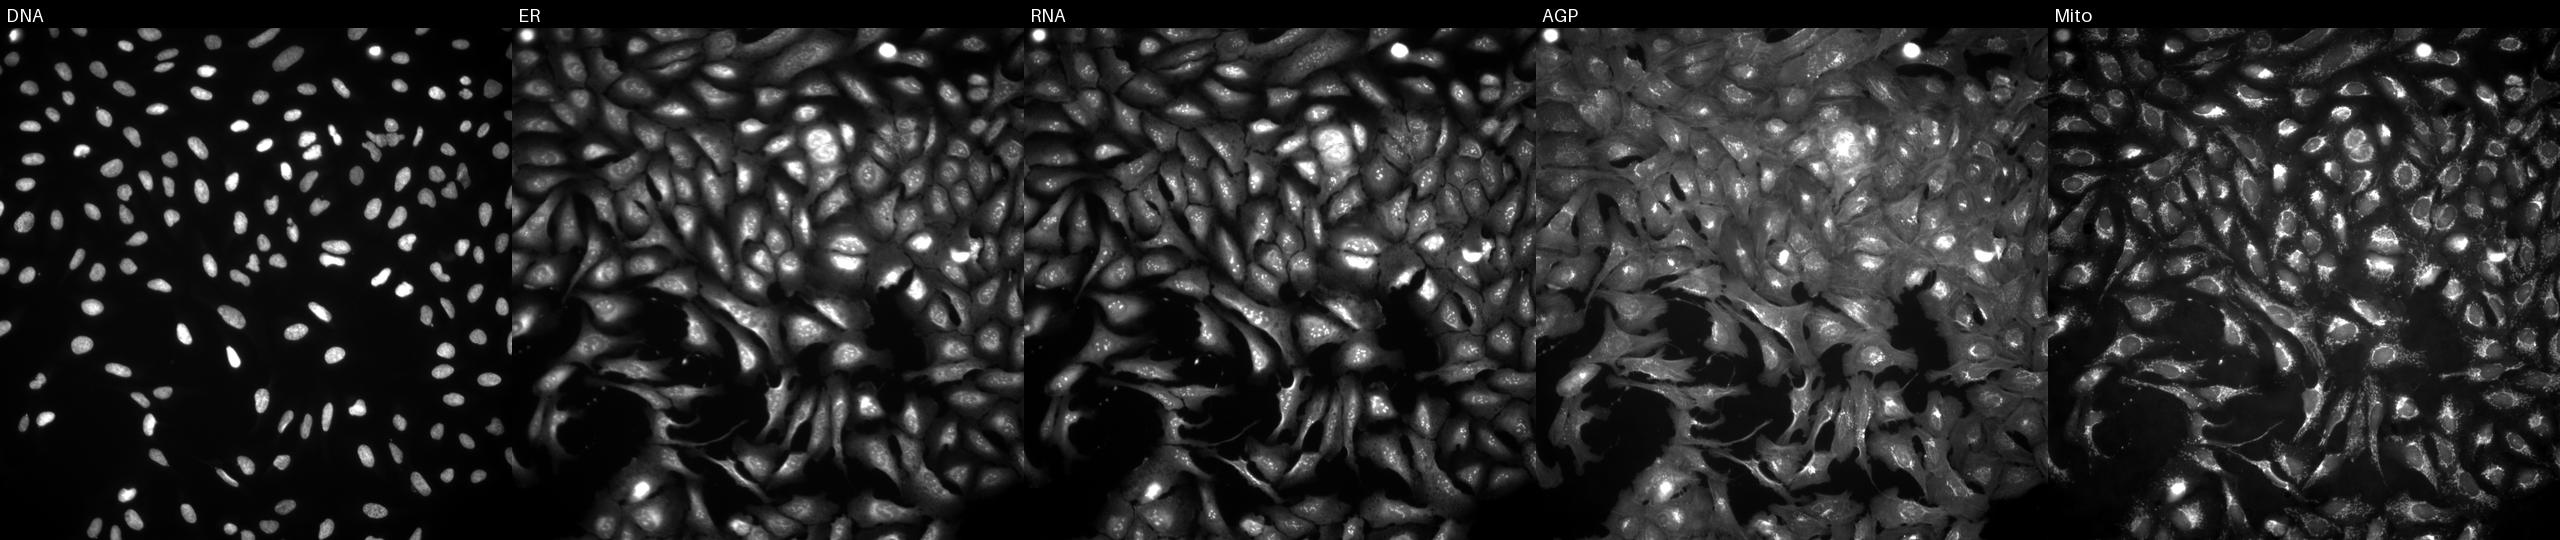
This image strip shows the five Cell Painting channels for a single field of U2OS cells overexpressing XLOC_007477 via ORF transduction (JUMP id JCP2022_909612). Panels show, left to right, Hoechst 33342, concanavalin A, SYTO 14, phalloidin and WGA, MitoTracker. Source 4, plate BR00123509, well L03.